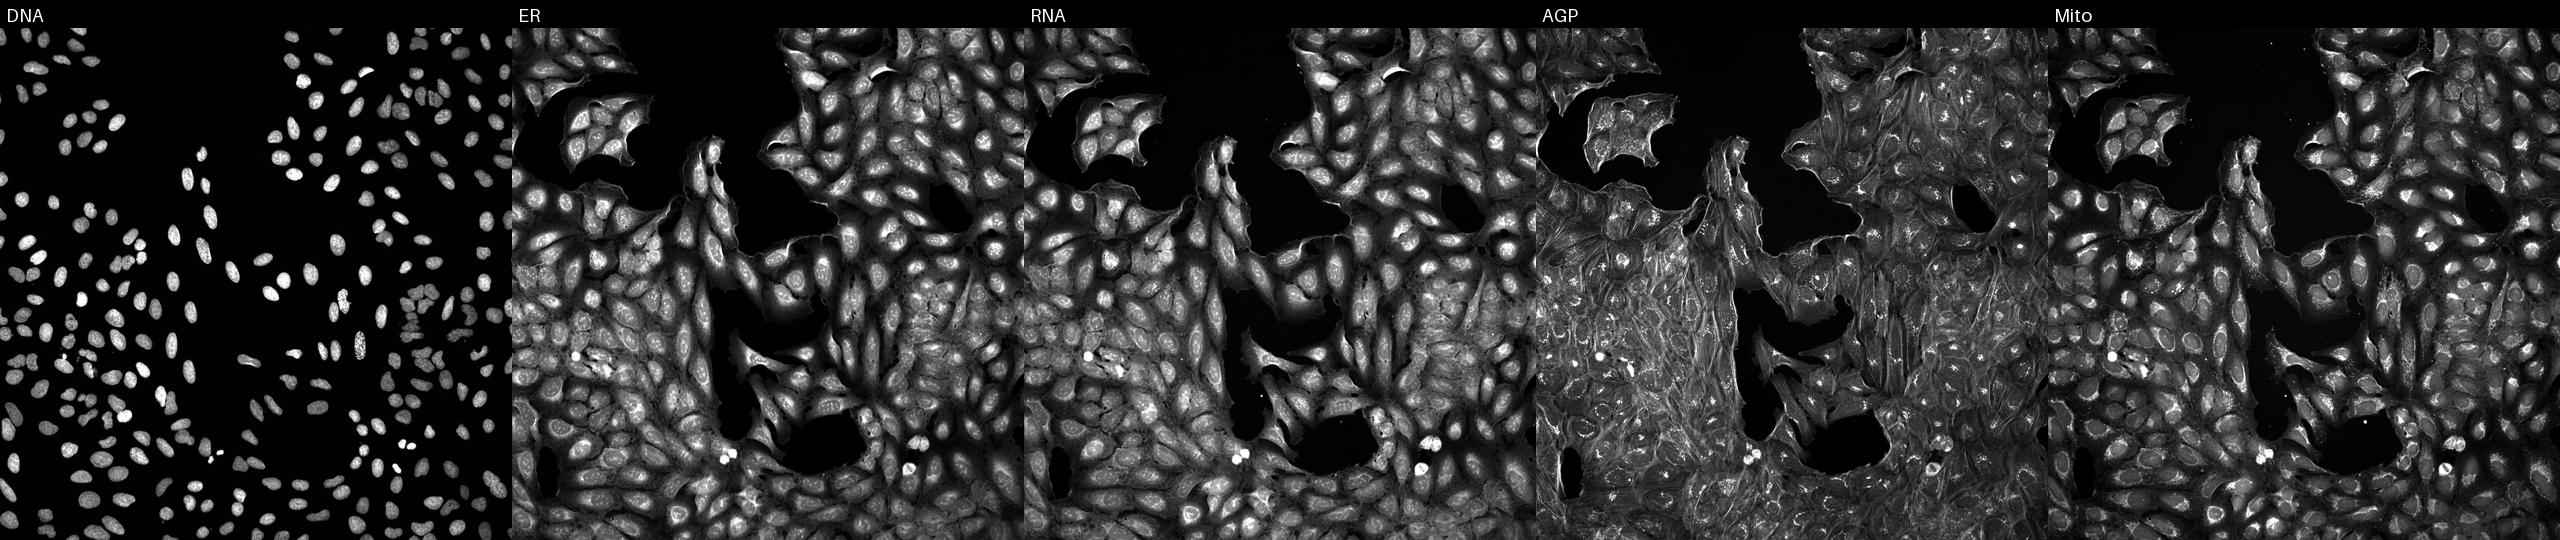
Five-channel Cell Painting image of U2OS cells exposed to a small-molecule compound (InChIKey YRGPLKYBBUFFTO-UHFFFAOYSA-N) (JUMP id JCP2022_110315). Channels (left→right): DNA, ER, RNA, AGP, and Mito.